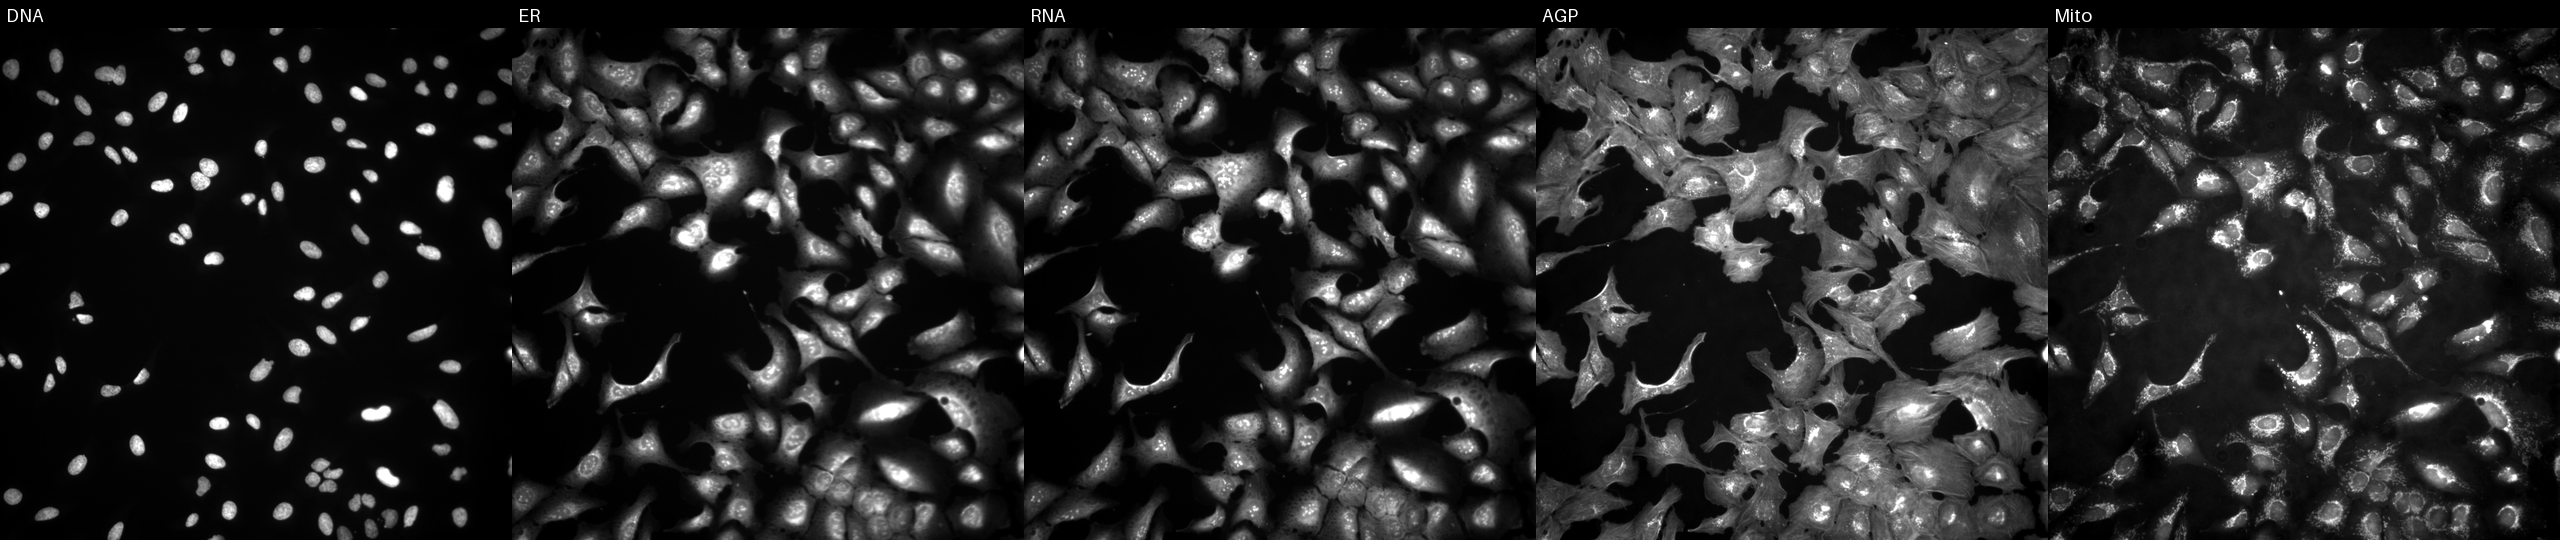
JUMP Cell Painting — ORF plate. U2OS cells transduced with an ORF construct for IGLV2-14 (JUMP id JCP2022_911079). From left to right: Hoechst 33342, concanavalin A, SYTO 14, phalloidin and WGA, MitoTracker.